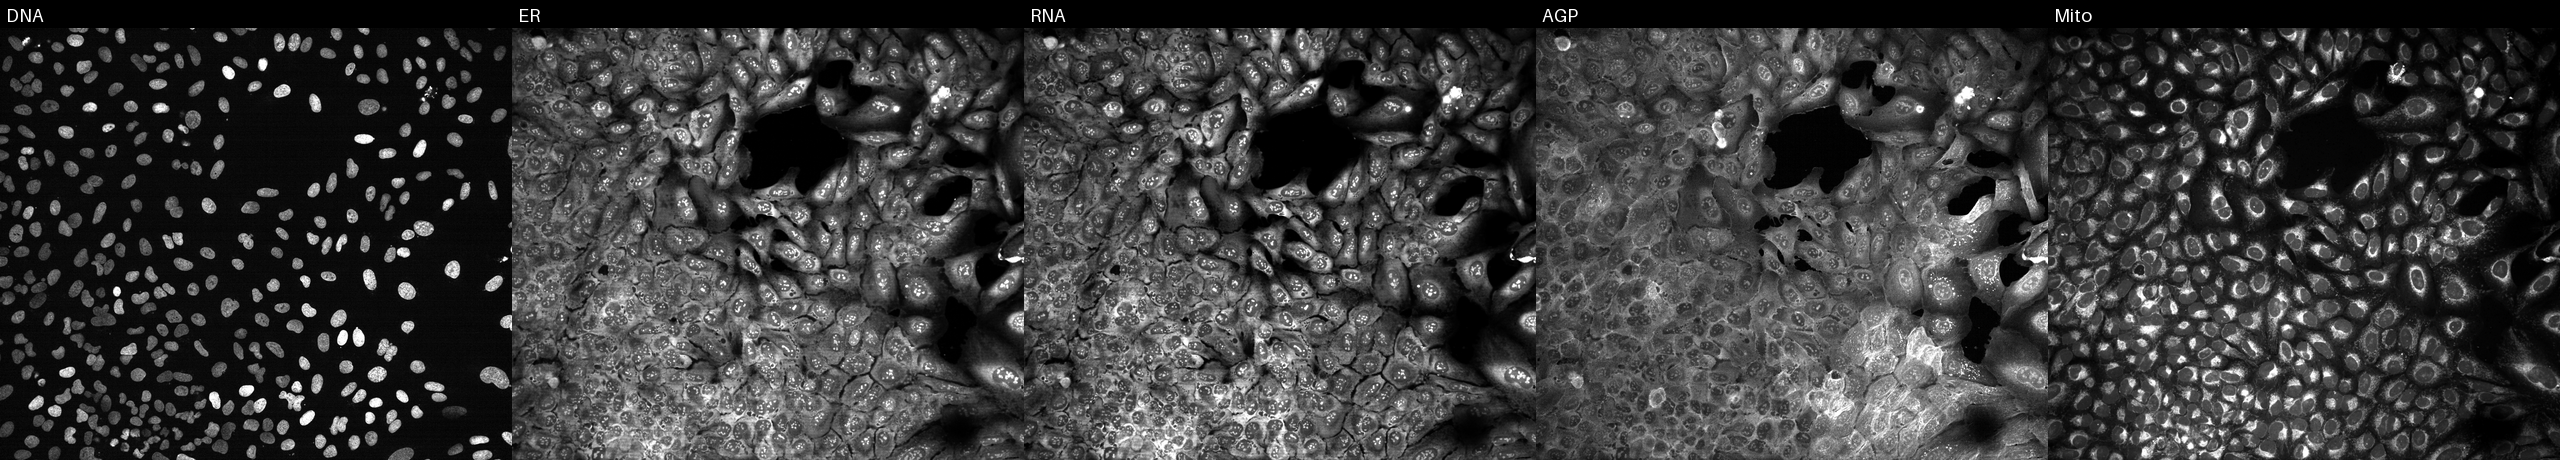
From left to right: DNA, ER, RNA, AGP, and Mito. U2OS osteosarcoma cells CRISPR-edited to disrupt SPNS1 (JUMP id JCP2022_806743). Cell Painting assay, JUMP-CP dataset.